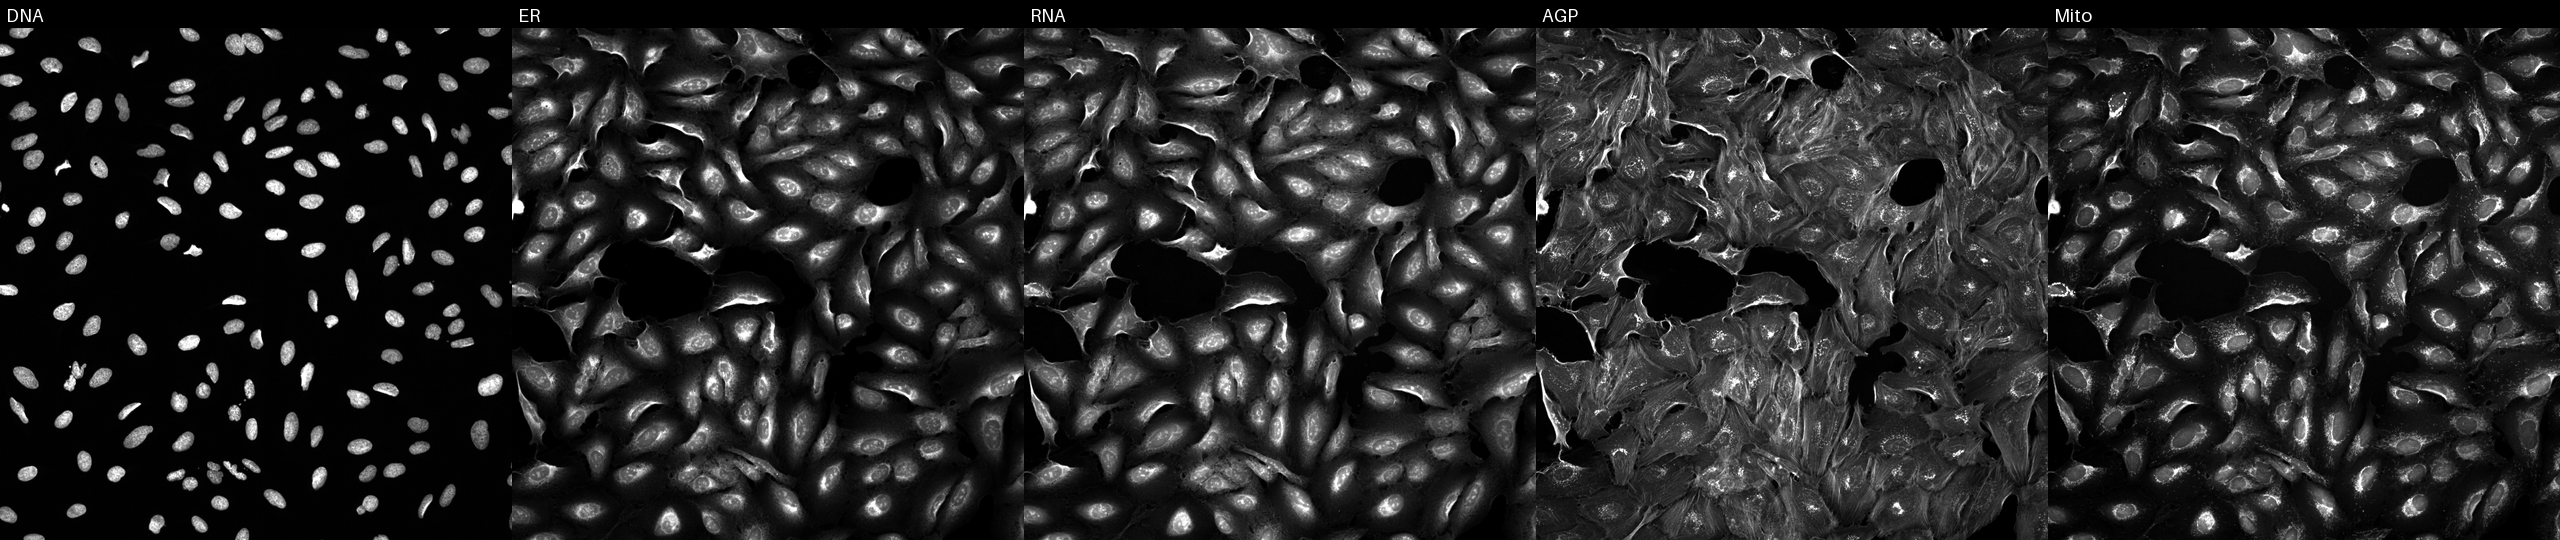
JUMP Cell Painting — TARGET2 plate. U2OS cells exposed to a small-molecule compound (InChIKey IPSSXIMJJXSJQB-UHFFFAOYSA-N) [SMILES: CCOC(=O)C(Cc1ccccc1)NC(=O)c1cc(Cl)c(OCCN2CCN(C)CC2)c(Cl)c1O]. The five panels, left to right, show DNA, ER, RNA, AGP, and Mito.